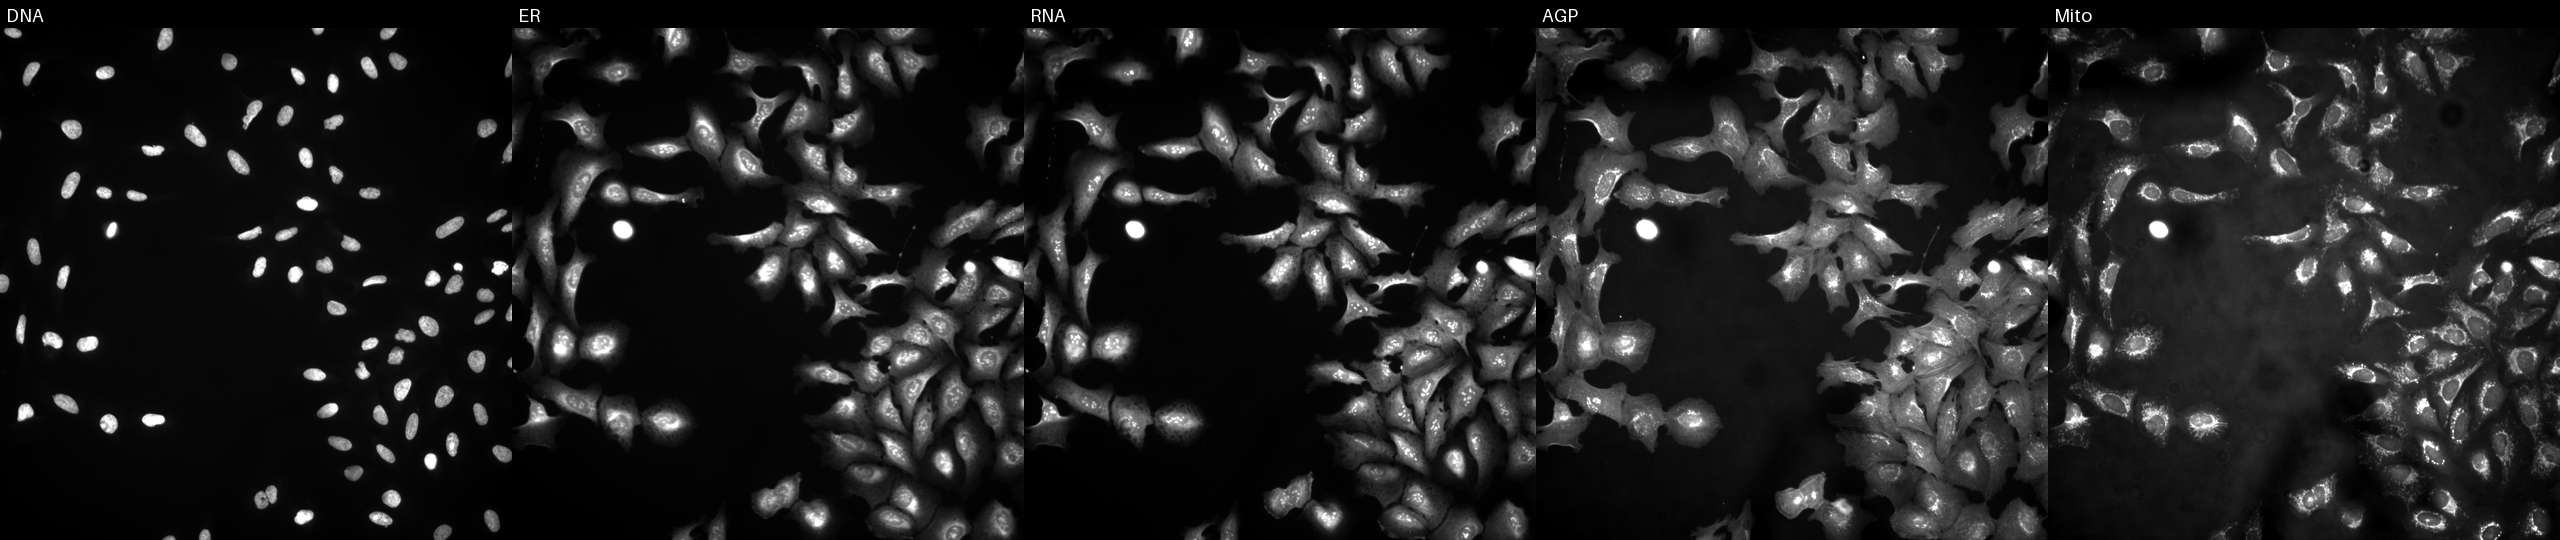
JUMP Cell Painting — ORF plate. U2OS cells transduced with an ORF construct for MRPL49 (JUMP id JCP2022_900178). The five panels, left to right, show DNA, ER, RNA, AGP, and Mito.